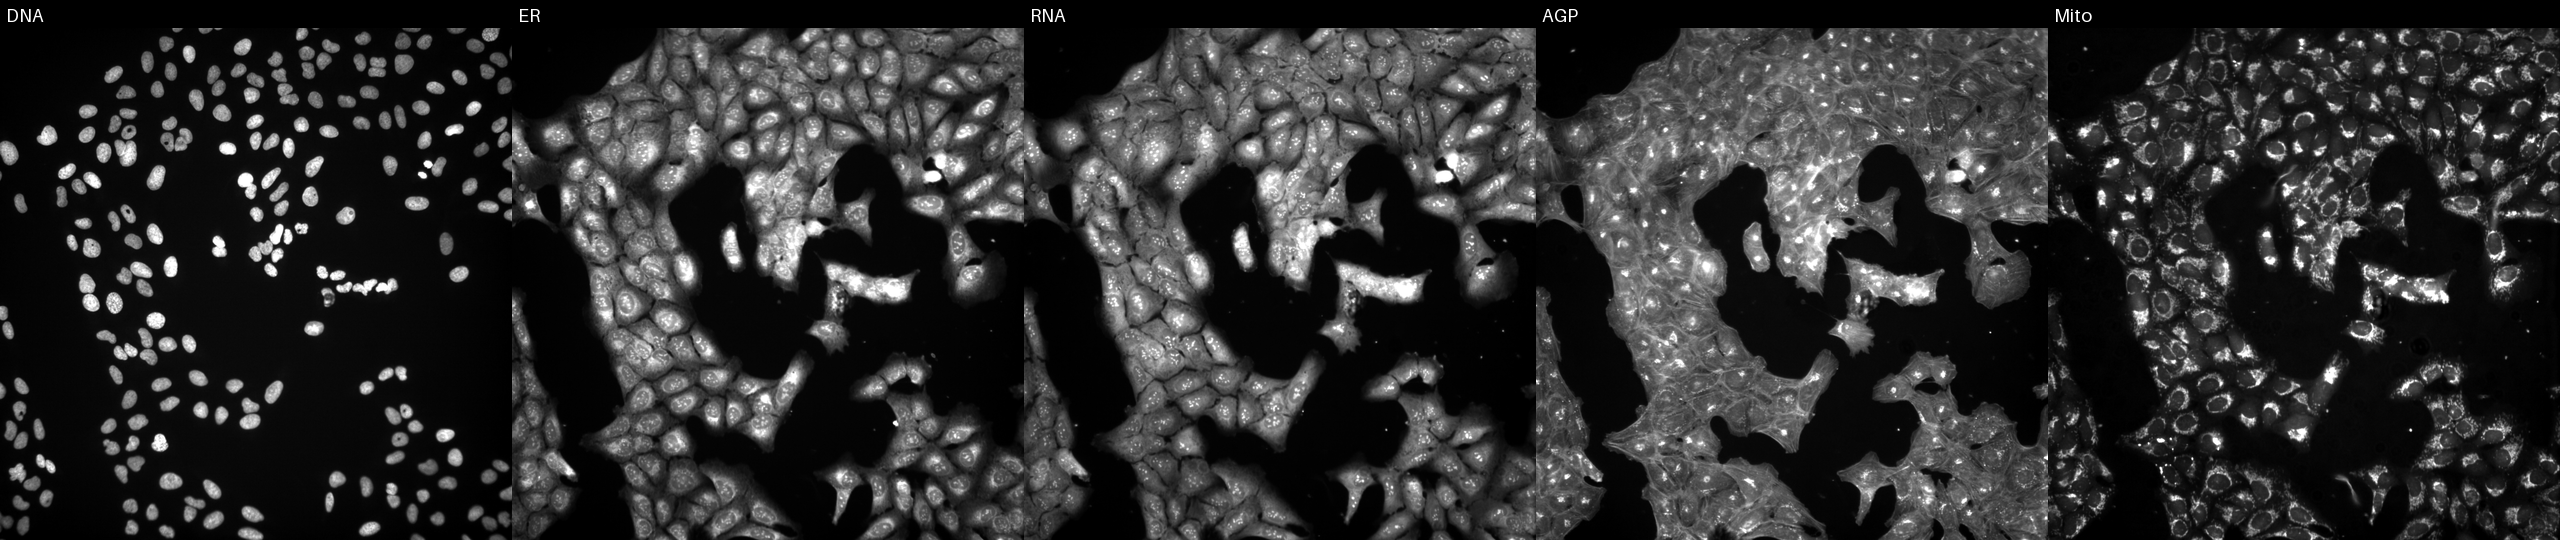
U2OS cells, Cell Painting assay, exposed to a small-molecule compound [SMILES: CC12CNCC(C)(CN(Cc3cccc(Br)c3)C1)C2]. The five panels, left to right, show Hoechst 33342, concanavalin A, SYTO 14, phalloidin and WGA, MitoTracker. Each panel is percentile-stretched 16-bit fluorescence. Source 3, plate BR5867a3, well D12.